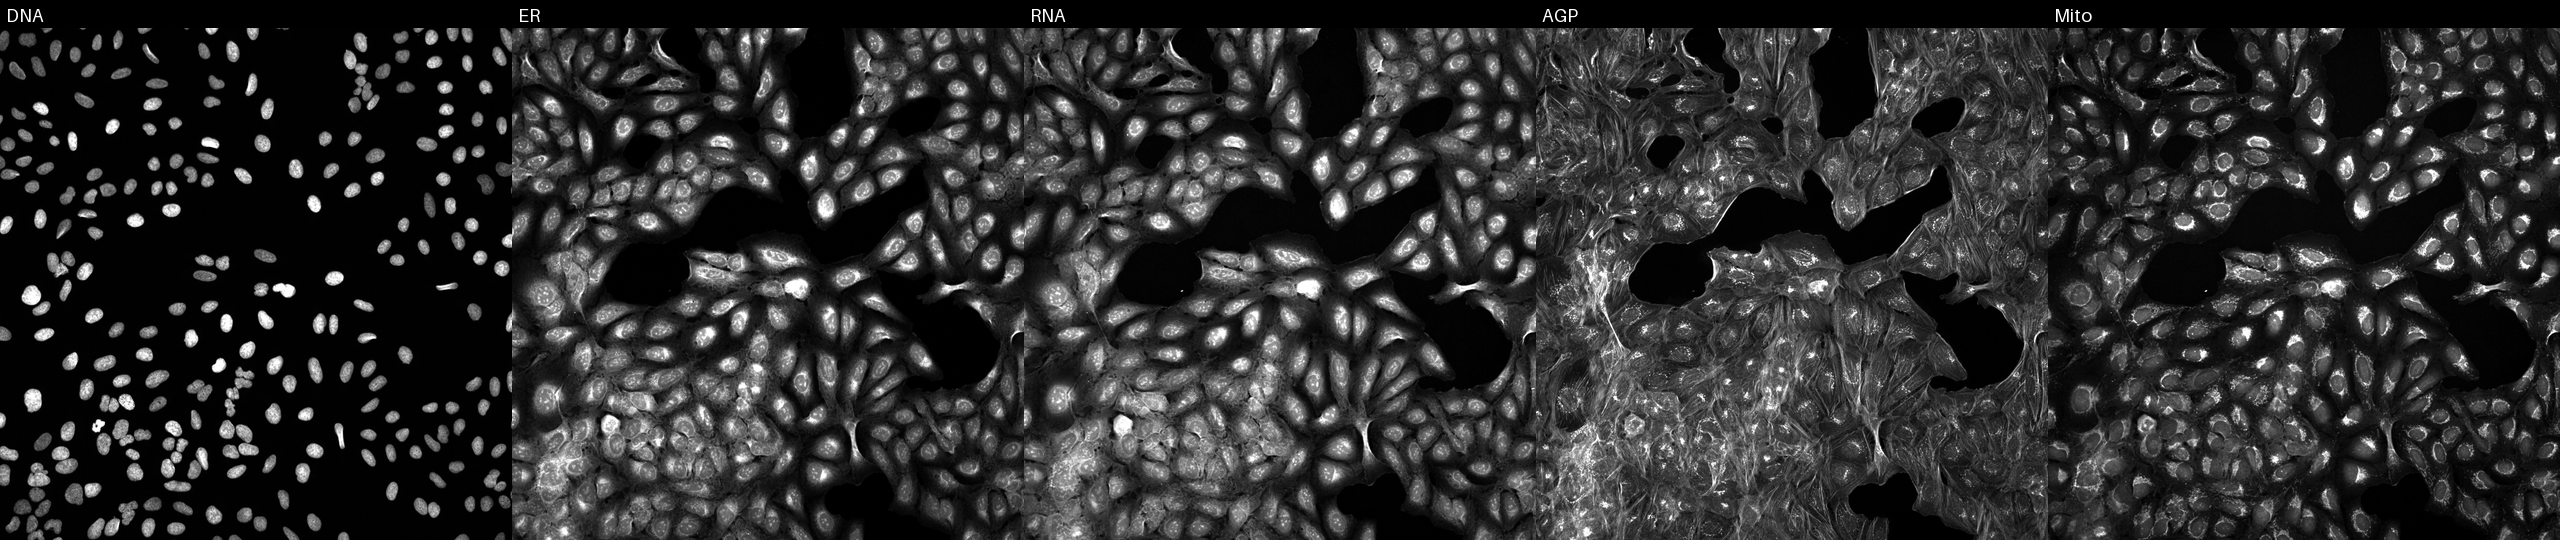
Channels (left→right): Hoechst 33342, concanavalin A, SYTO 14, phalloidin and WGA, MitoTracker. U2OS osteosarcoma cells exposed to a small-molecule compound (InChIKey XXRCUYVCPSWGCC-UHFFFAOYSA-N) [SMILES: CCOC(=O)C(C)=O] (JUMP id JCP2022_106722). Cell Painting assay, JUMP-CP dataset. Source 5, plate ACPJUM012, well E11.